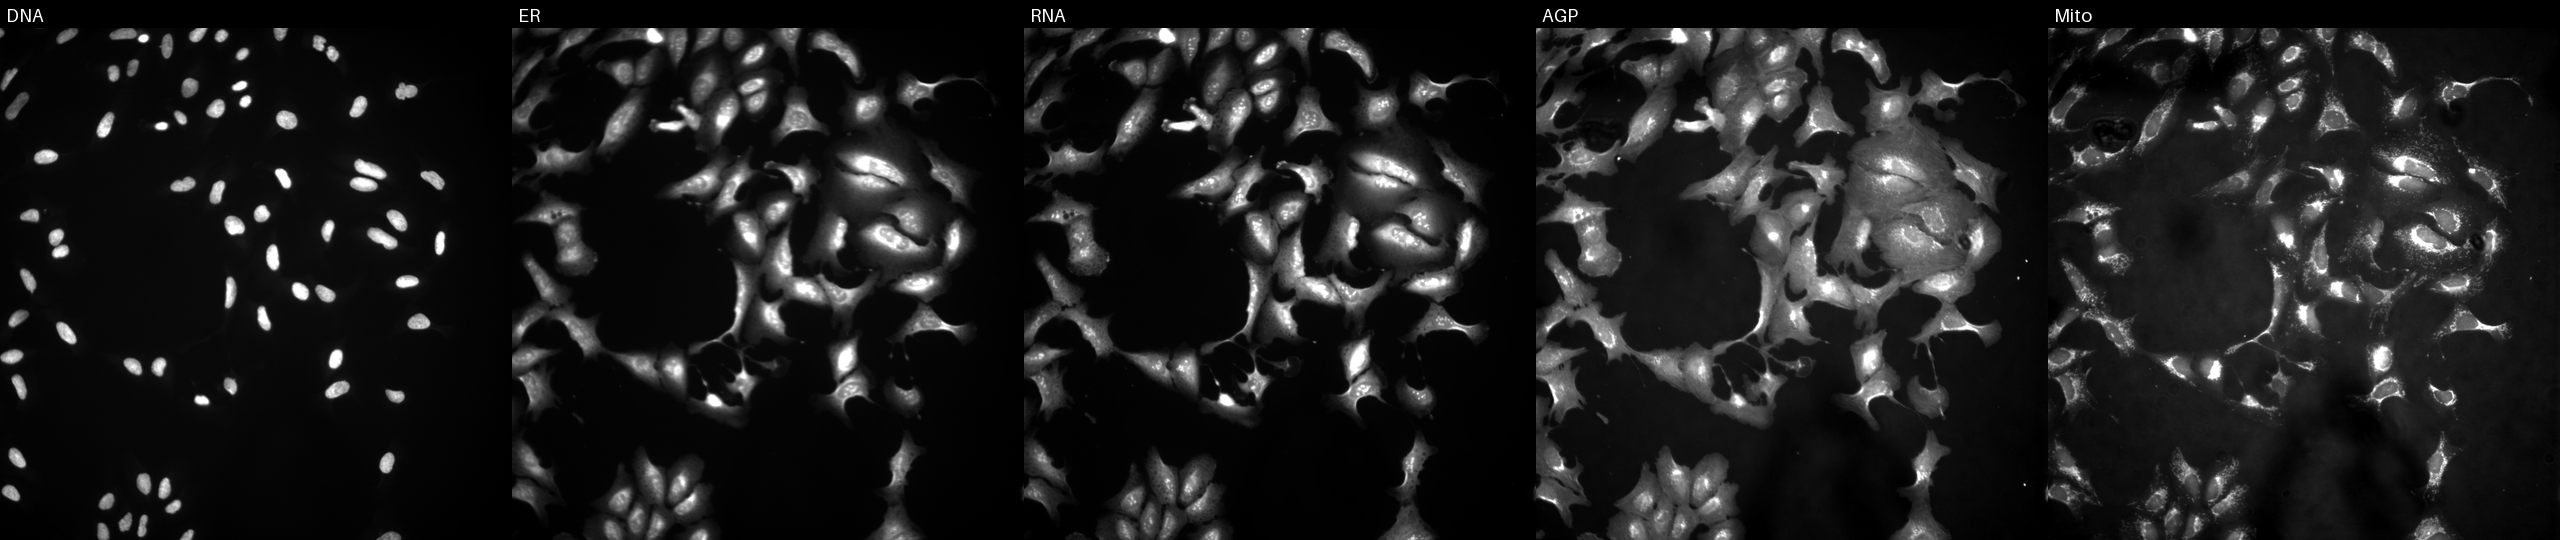
This image strip shows the five Cell Painting channels for a single field of U2OS cells with GAD1 overexpressed (ORF) (JUMP id JCP2022_900571). From left to right: Hoechst 33342, concanavalin A, SYTO 14, phalloidin and WGA, MitoTracker.